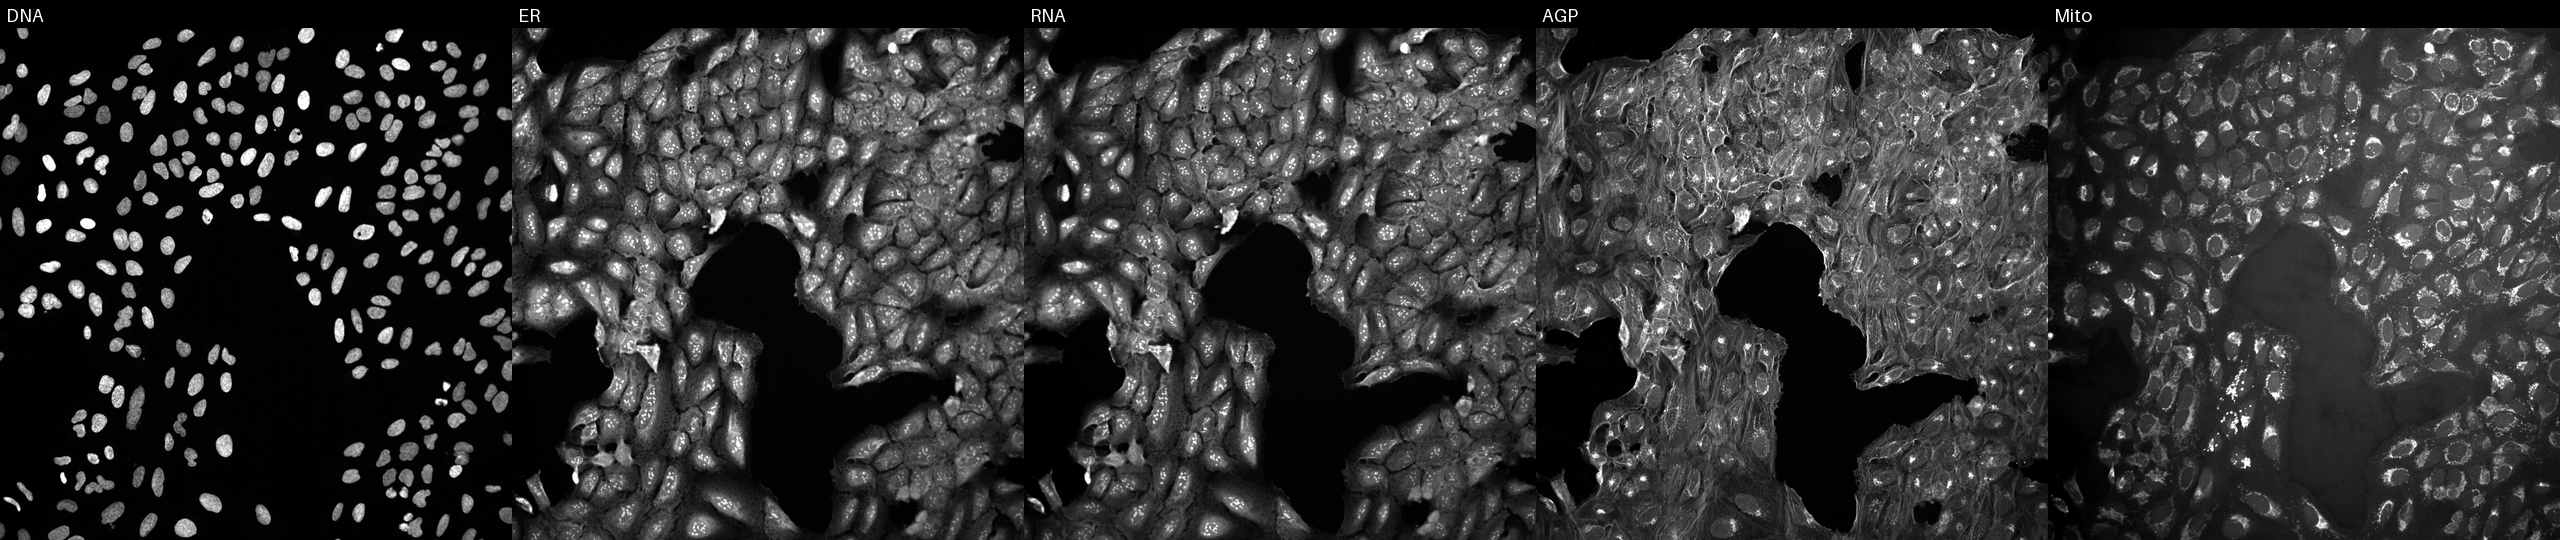
High-content fluorescence microscopy (Cell Painting). Cell line: U2OS. Perturbation: untreated (empty-well control) (JUMP id JCP2022_999999). The five panels, left to right, show Hoechst 33342, concanavalin A, SYTO 14, phalloidin and WGA, MitoTracker. Source 10, plate Dest210531-152149, well K15.